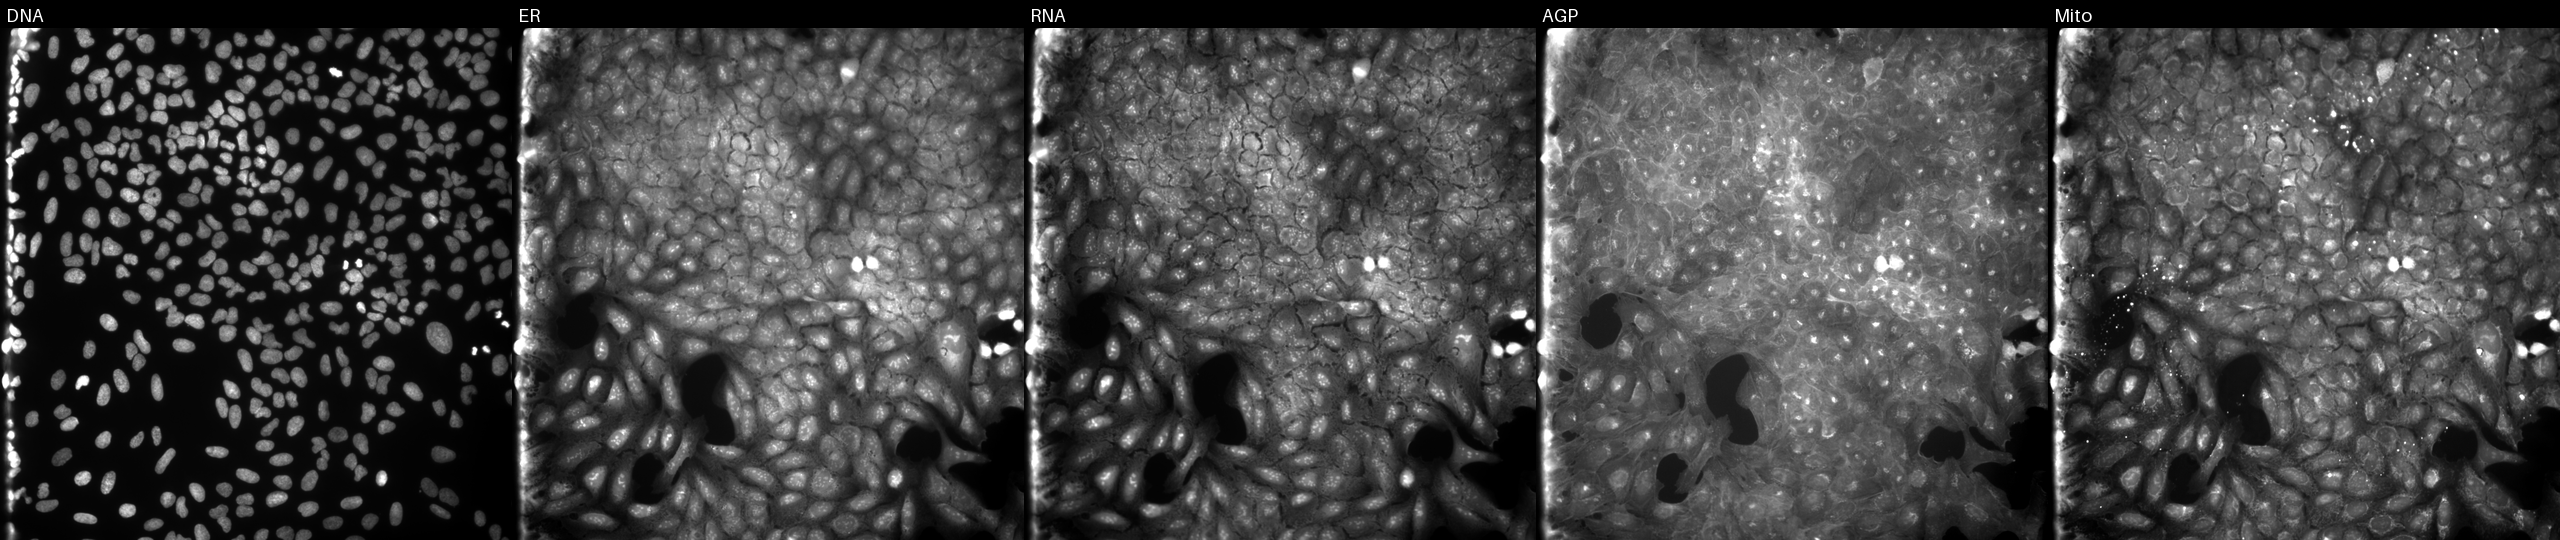
U2OS cells, Cell Painting assay, exposed to a small-molecule compound (InChIKey MVPMPPRYKSOSOJ-UHFFFAOYSA-N) [SMILES: O=C(CN1C(=O)c2ccccc2C1=O)Nc1sc2c(c1C(=O)NCc1ccco1)CCCC2]. From left to right: DNA, ER, RNA, AGP, and Mito. Each panel is percentile-stretched 16-bit fluorescence.